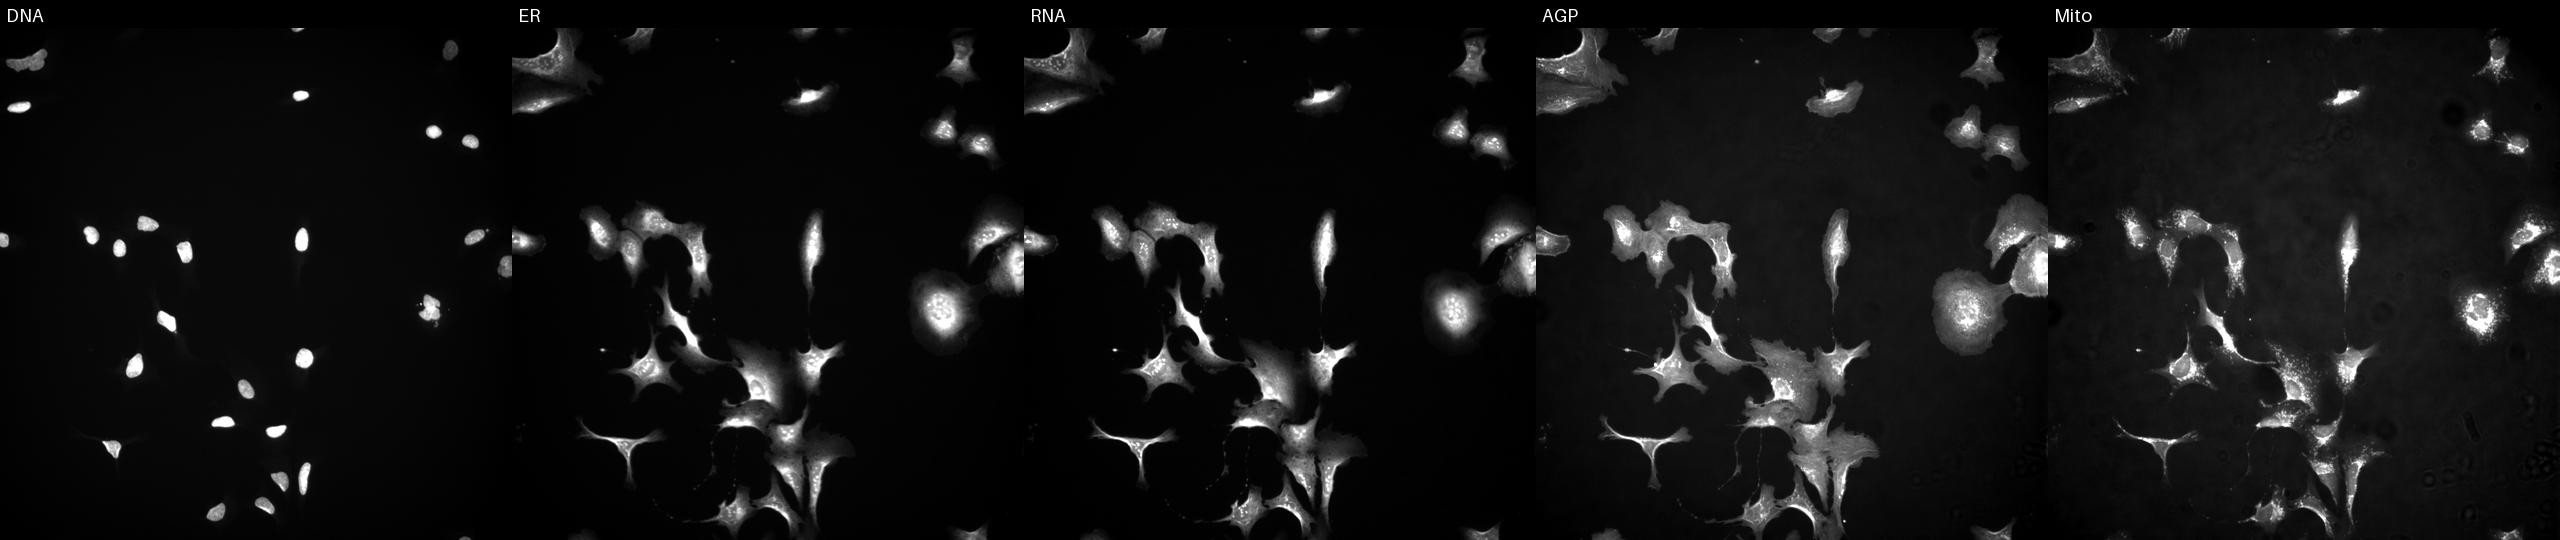
U2OS cells, Cell Painting assay, in an empty control well (no perturbation) (JUMP id JCP2022_999999). The five panels, left to right, show DNA, ER, RNA, AGP, and Mito. Each panel is percentile-stretched 16-bit fluorescence. Source 4, plate BR00124787, well L11.